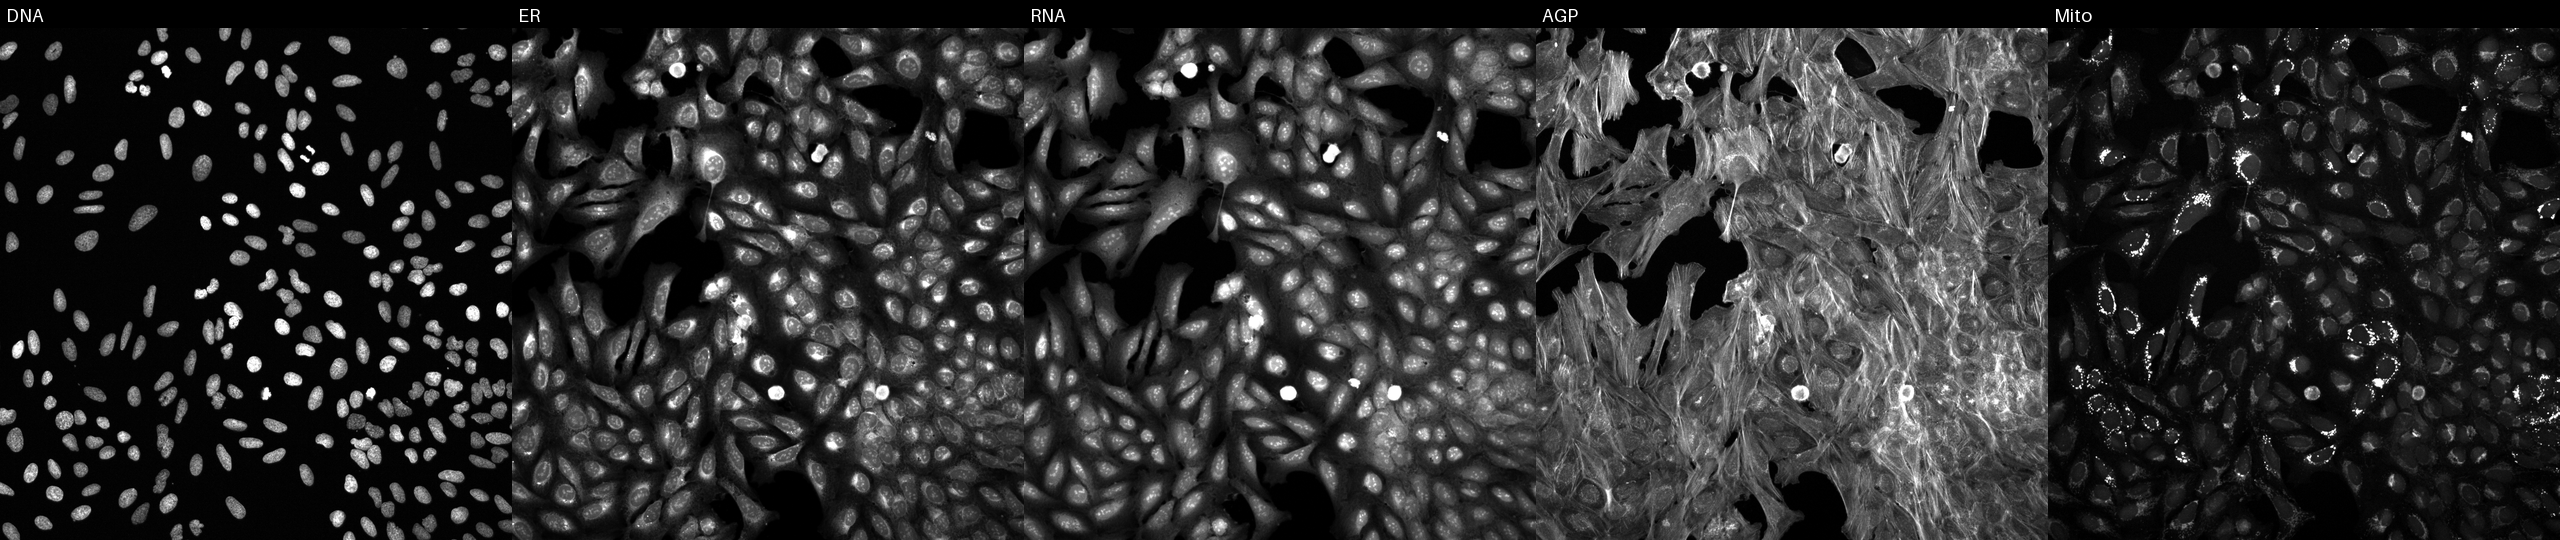
JUMP Cell Painting — TARGET2 plate. U2OS cells exposed to a small-molecule compound (JUMP id JCP2022_093901). The five panels, left to right, show DNA (nuclei); ER (endoplasmic reticulum); RNA (nucleoli and cytoplasmic RNA); AGP (actin cytoskeleton, Golgi, and plasma membrane); Mito (mitochondria).